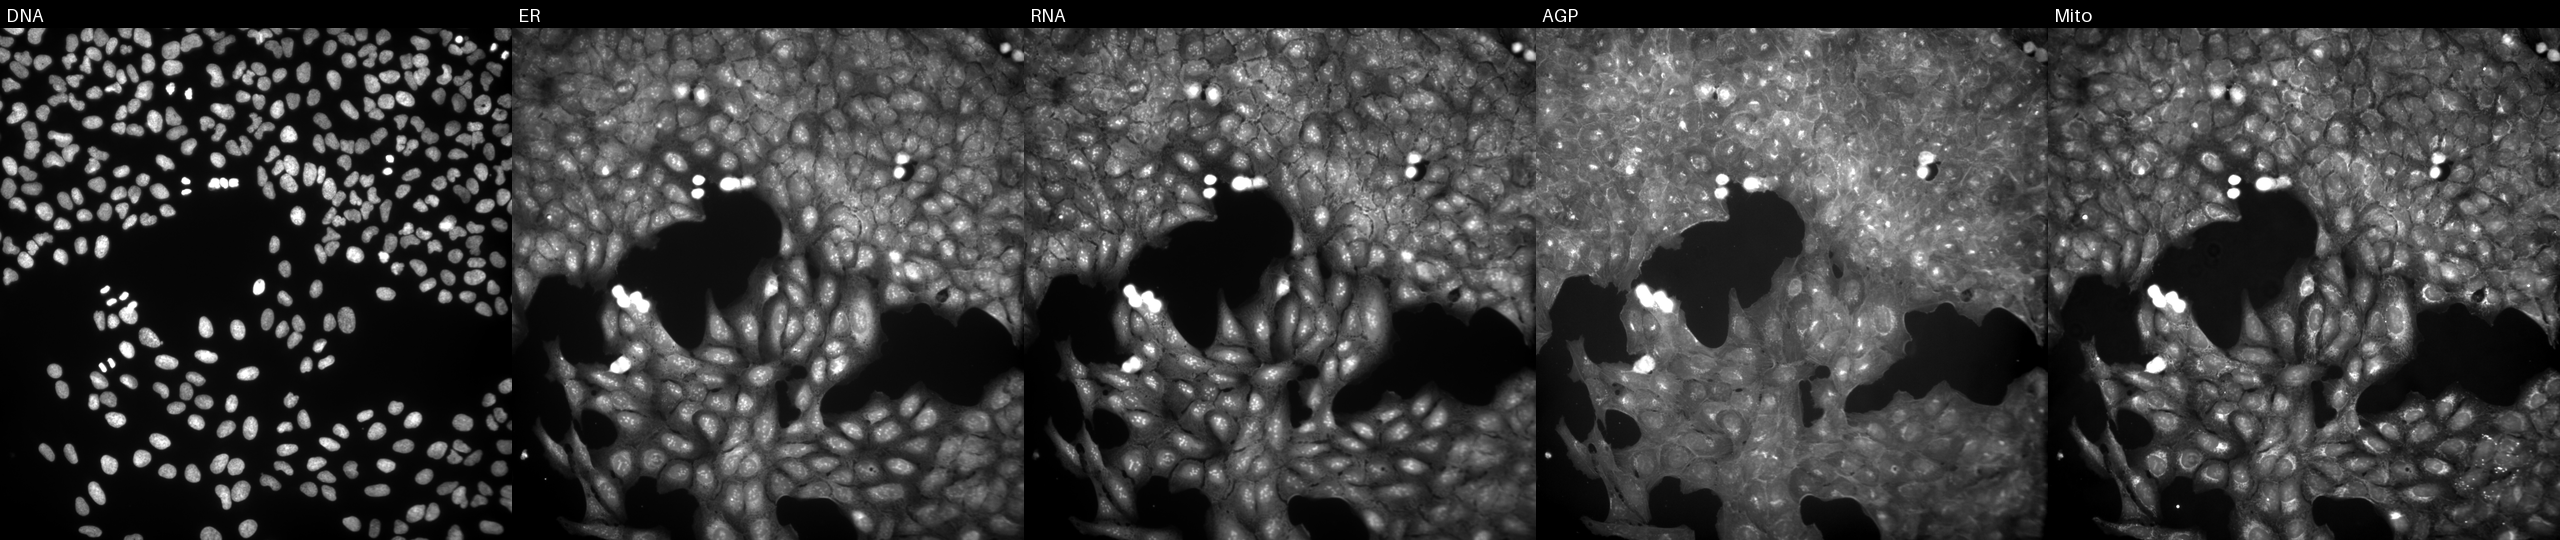
Panels show, left to right, DNA (nuclei); ER (endoplasmic reticulum); RNA (nucleoli and cytoplasmic RNA); AGP (actin cytoskeleton, Golgi, and plasma membrane); Mito (mitochondria). U2OS osteosarcoma cells exposed to a small-molecule compound (InChIKey DJFLTNZHNFZPMK-UHFFFAOYSA-N) (JUMP id JCP2022_016254). Cell Painting assay, JUMP-CP dataset. Source 9, plate GR00003382, well O38.